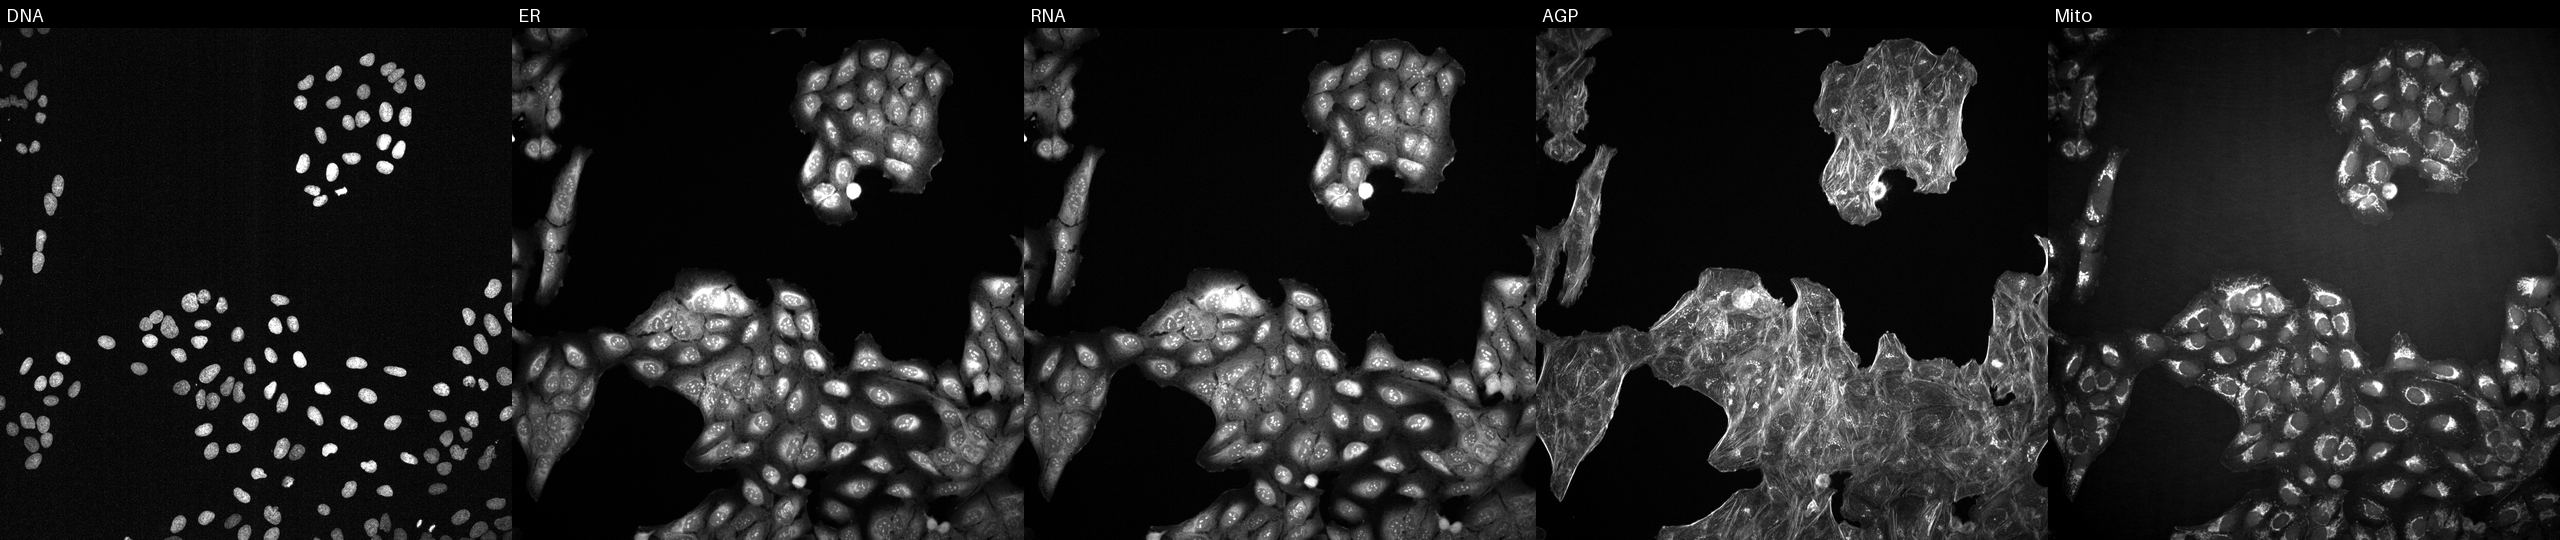
The five panels, left to right, show DNA, ER, RNA, AGP, and Mito. U2OS osteosarcoma cells exposed to a small-molecule compound (InChIKey HFYPTENHTPNXGP-UHFFFAOYSA-N) (JUMP id JCP2022_029951). Cell Painting assay, JUMP-CP dataset. Source 2, plate 1053599503, well B11.